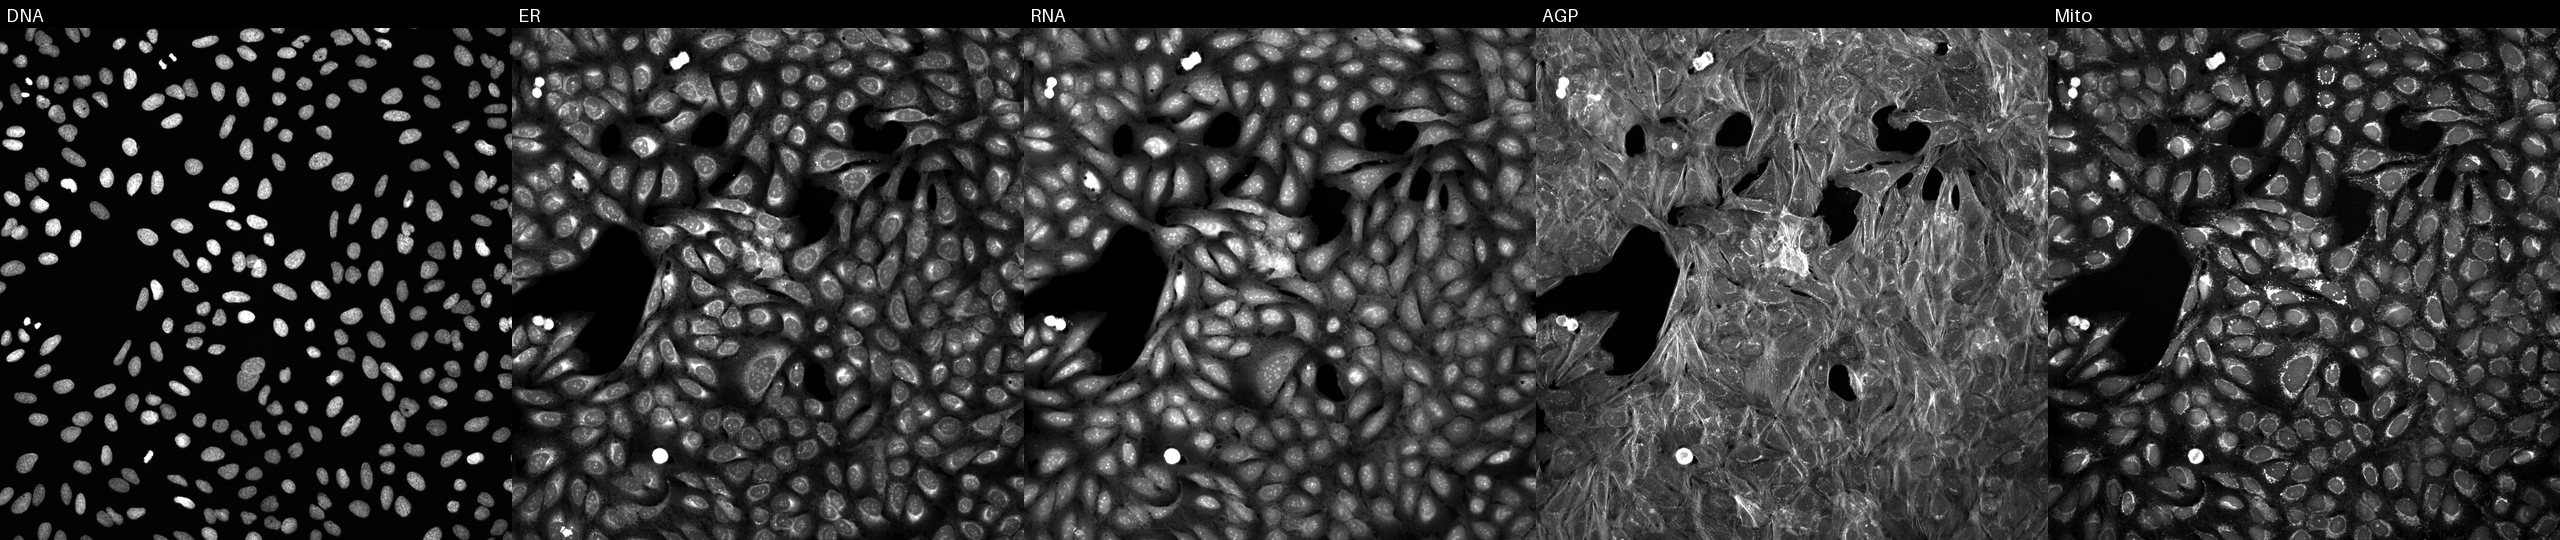
Panels show, left to right, DNA, ER, RNA, AGP, and Mito. U2OS osteosarcoma cells treated with a small-molecule compound (InChIKey AFJRDFWMXUECEW-UHFFFAOYSA-N) (JUMP id JCP2022_001036). Cell Painting assay, JUMP-CP dataset.